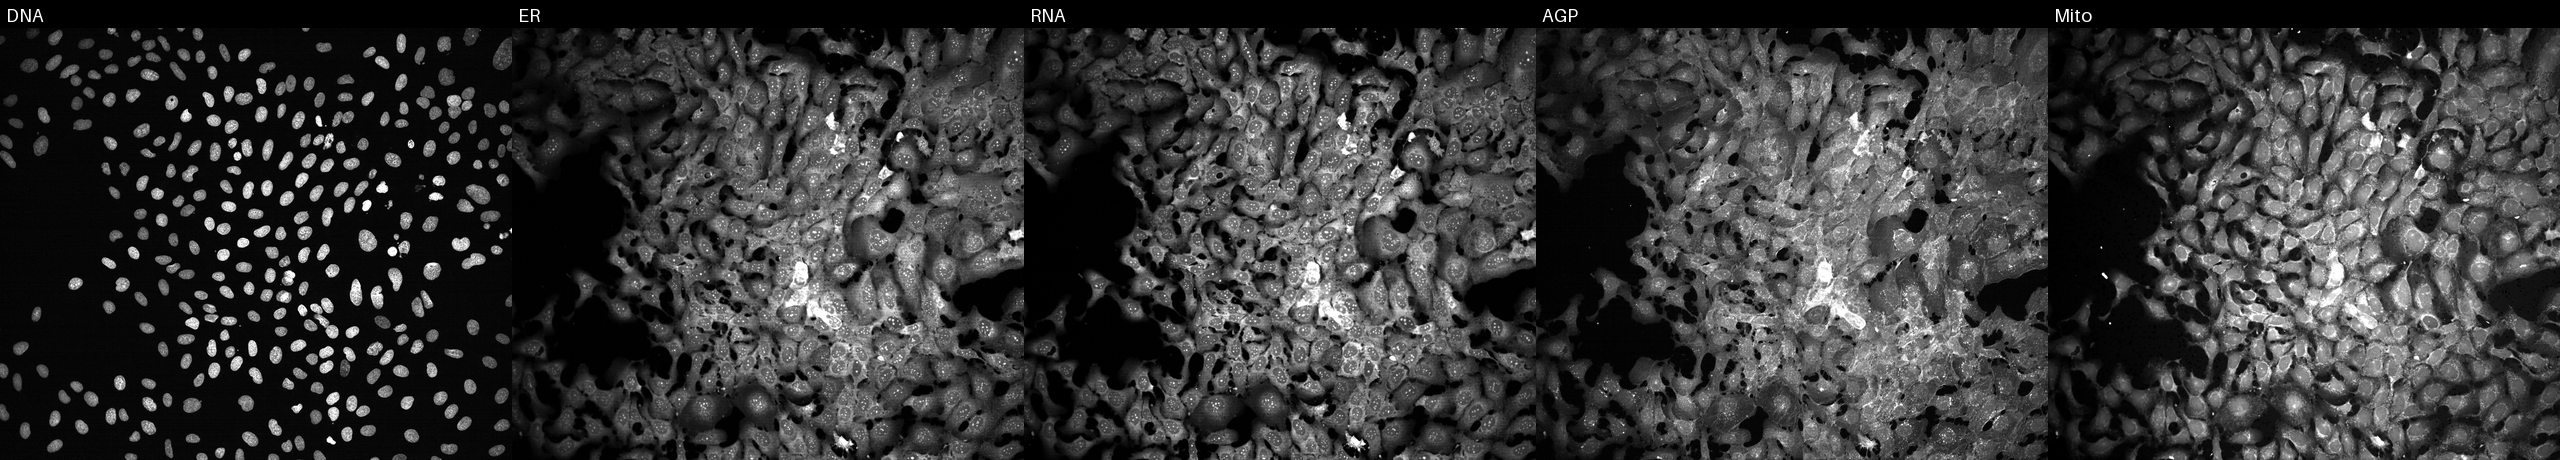
JUMP Cell Painting — CRISPR plate. U2OS cells exposed to the positive-control compound FK-866. Channels (left→right): DNA, ER, RNA, AGP, and Mito.